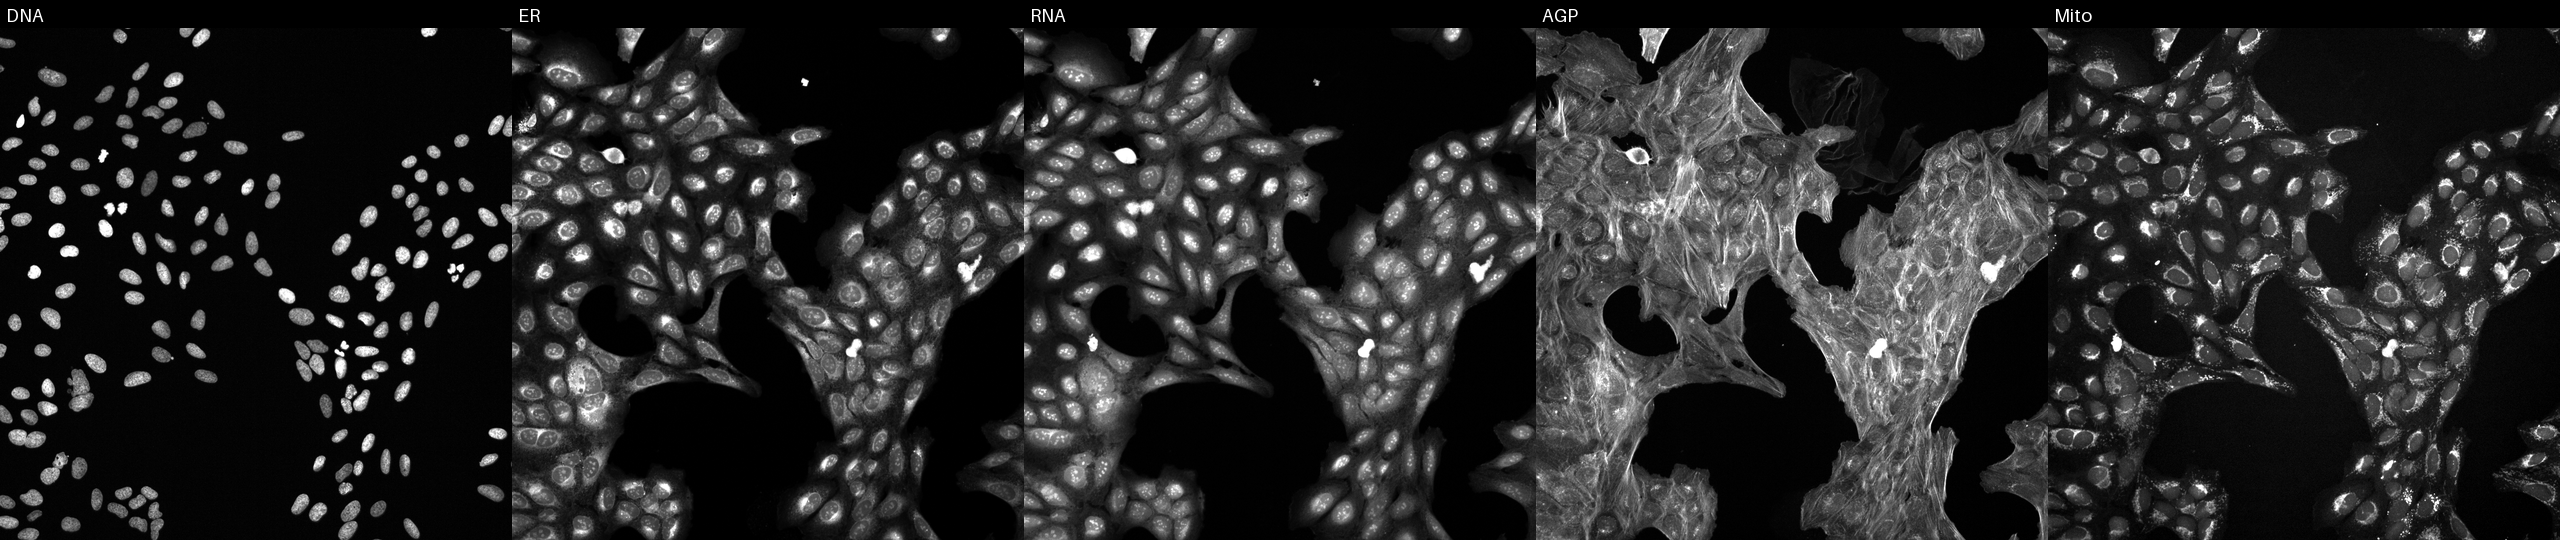
U2OS cells, Cell Painting assay, treated with a small-molecule compound (InChIKey LDOYVZPLTMGRQL-UHFFFAOYSA-N) (JUMP id JCP2022_048746). Channels (left→right): Hoechst 33342, concanavalin A, SYTO 14, phalloidin and WGA, MitoTracker. Each panel is percentile-stretched 16-bit fluorescence.